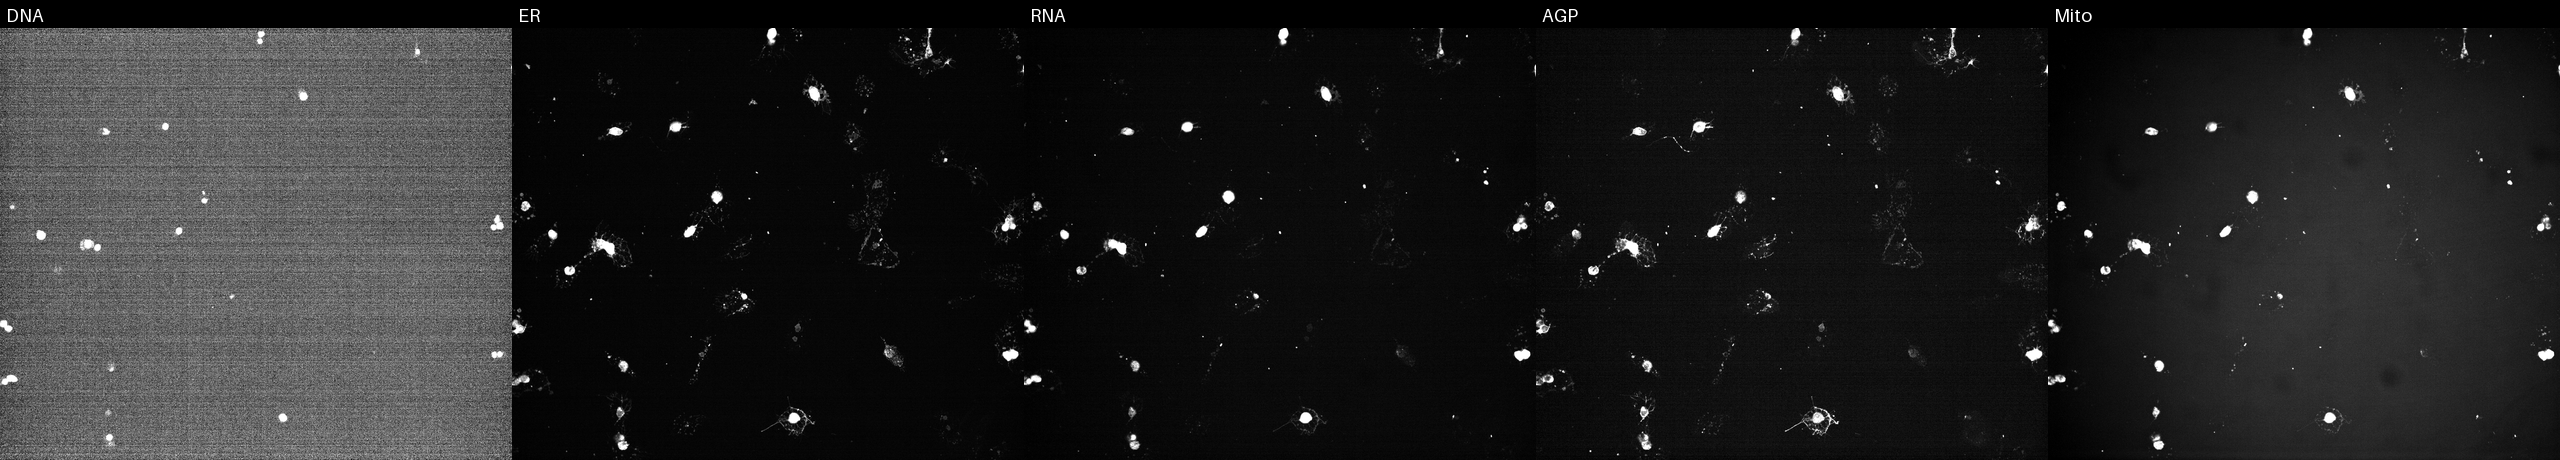
High-content fluorescence microscopy (Cell Painting). Cell line: U2OS. Perturbation: perturbed with a small-molecule compound (InChIKey IAYGCINLNONXHY-UHFFFAOYSA-N). The five panels, left to right, show DNA (nuclei); ER (endoplasmic reticulum); RNA (nucleoli and cytoplasmic RNA); AGP (actin cytoskeleton, Golgi, and plasma membrane); Mito (mitochondria). Source 7, plate CP2-SC1-25, well F22.